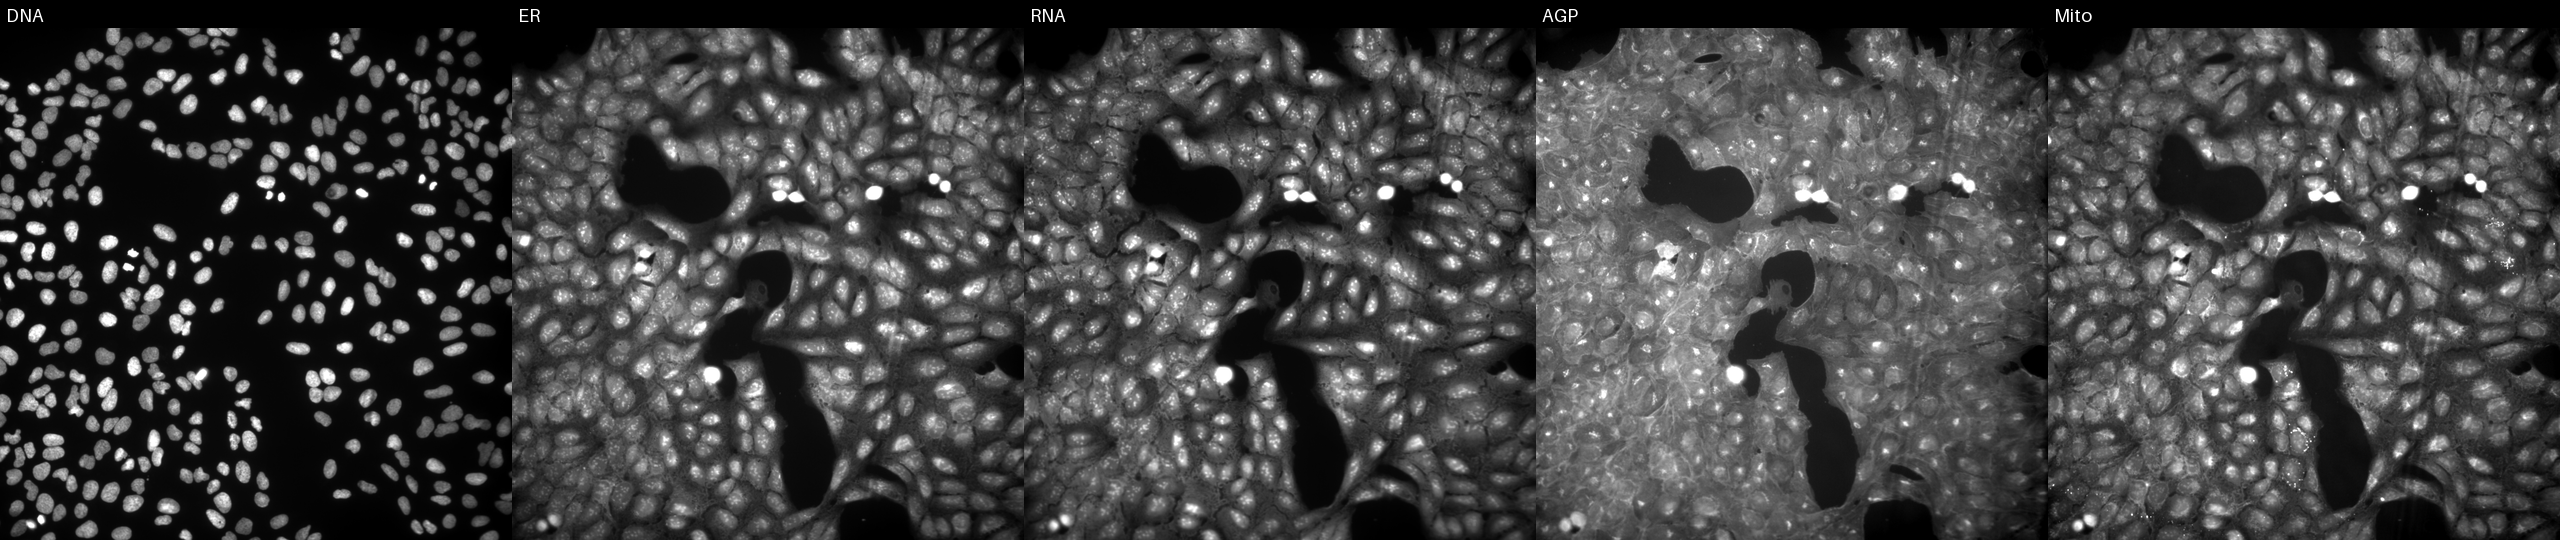
This image strip shows the five Cell Painting channels for a single field of U2OS cells exposed to a small-molecule compound (InChIKey LWDBPPYRAAJEKV-UHFFFAOYSA-N) (JUMP id JCP2022_052093). The five panels, left to right, show DNA, ER, RNA, AGP, and Mito.